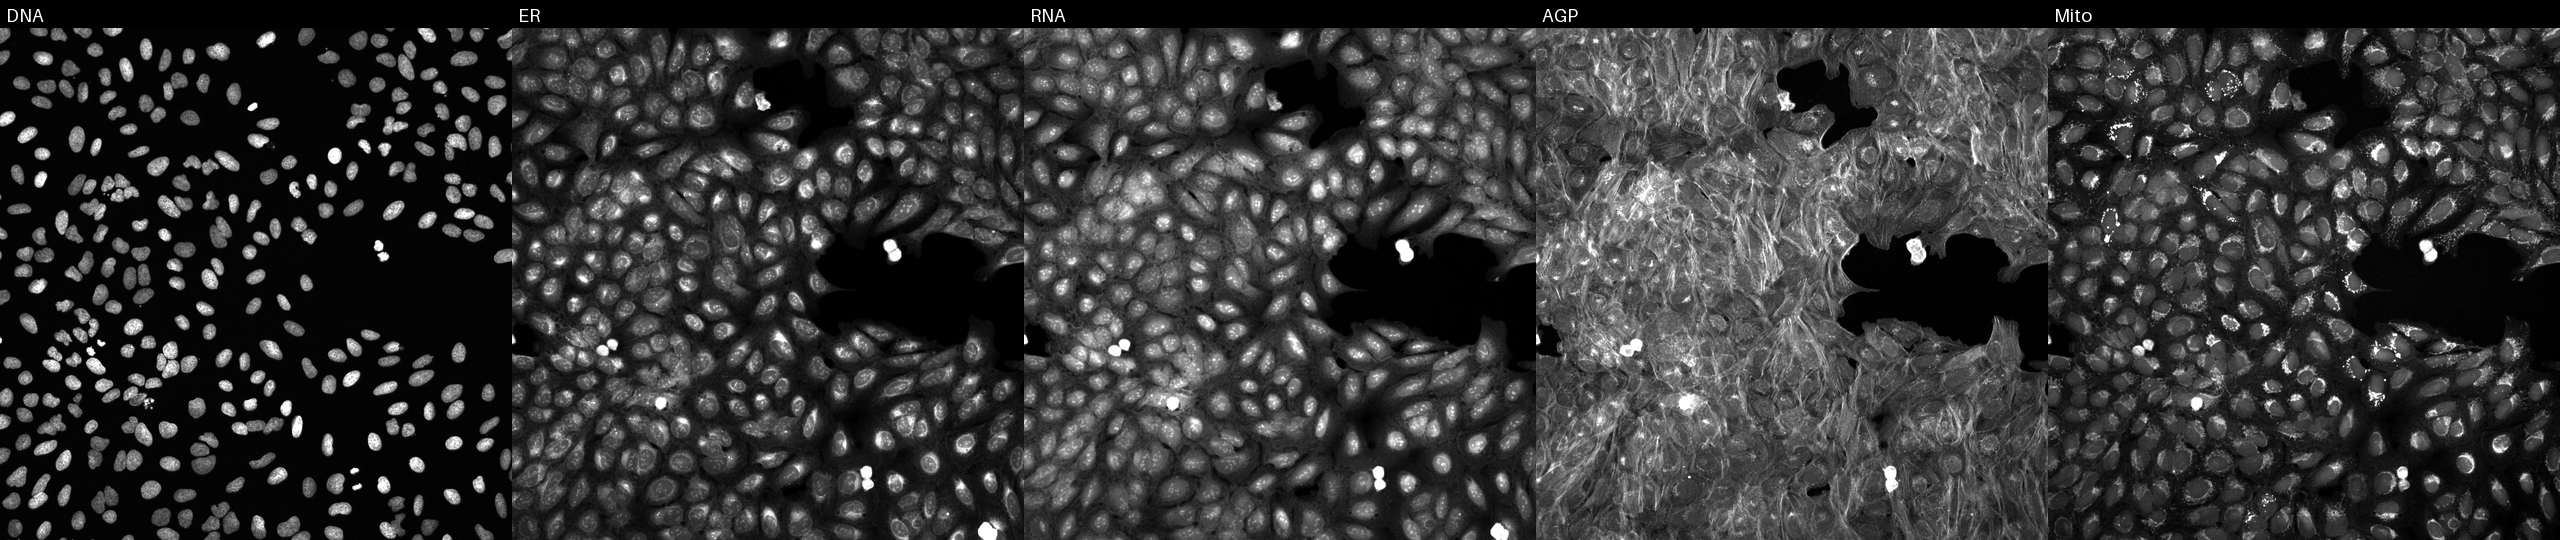
Five-channel Cell Painting image of U2OS cells treated with a small-molecule compound (InChIKey NOIIUHRQUVNIDD-UHFFFAOYSA-N) [SMILES: O=C(CCNNC(=O)c1ccncc1)NCc1ccccc1]. The five panels, left to right, show Hoechst 33342, concanavalin A, SYTO 14, phalloidin and WGA, MitoTracker. Source 6, plate 110000294901, well P10.